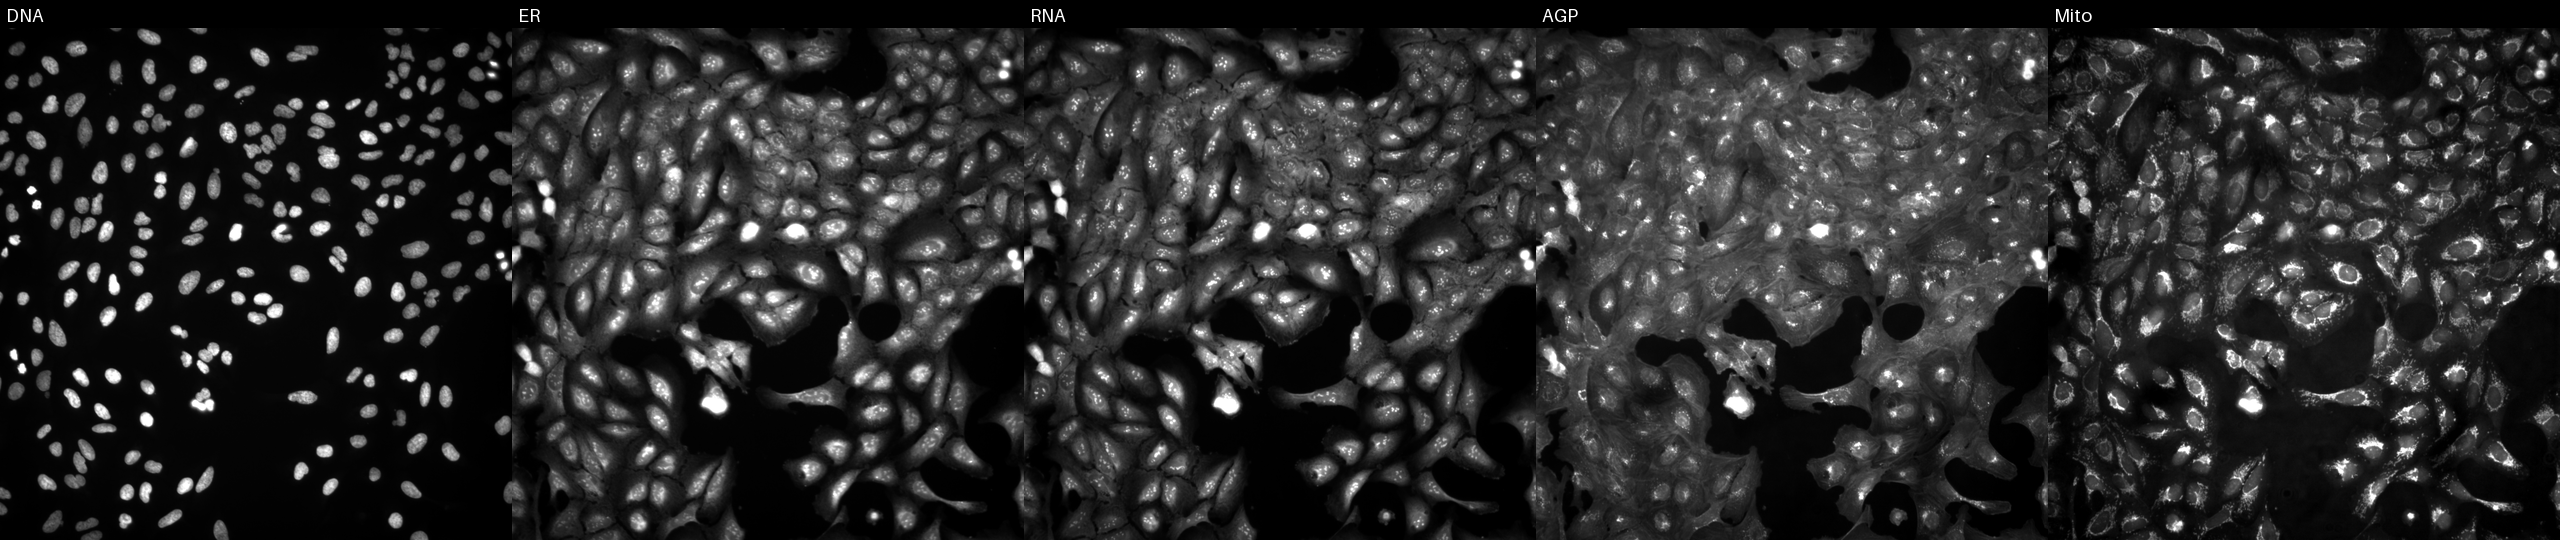
JUMP Cell Painting — ORF plate. U2OS cells in an empty control well (no perturbation). From left to right: Hoechst 33342, concanavalin A, SYTO 14, phalloidin and WGA, MitoTracker.